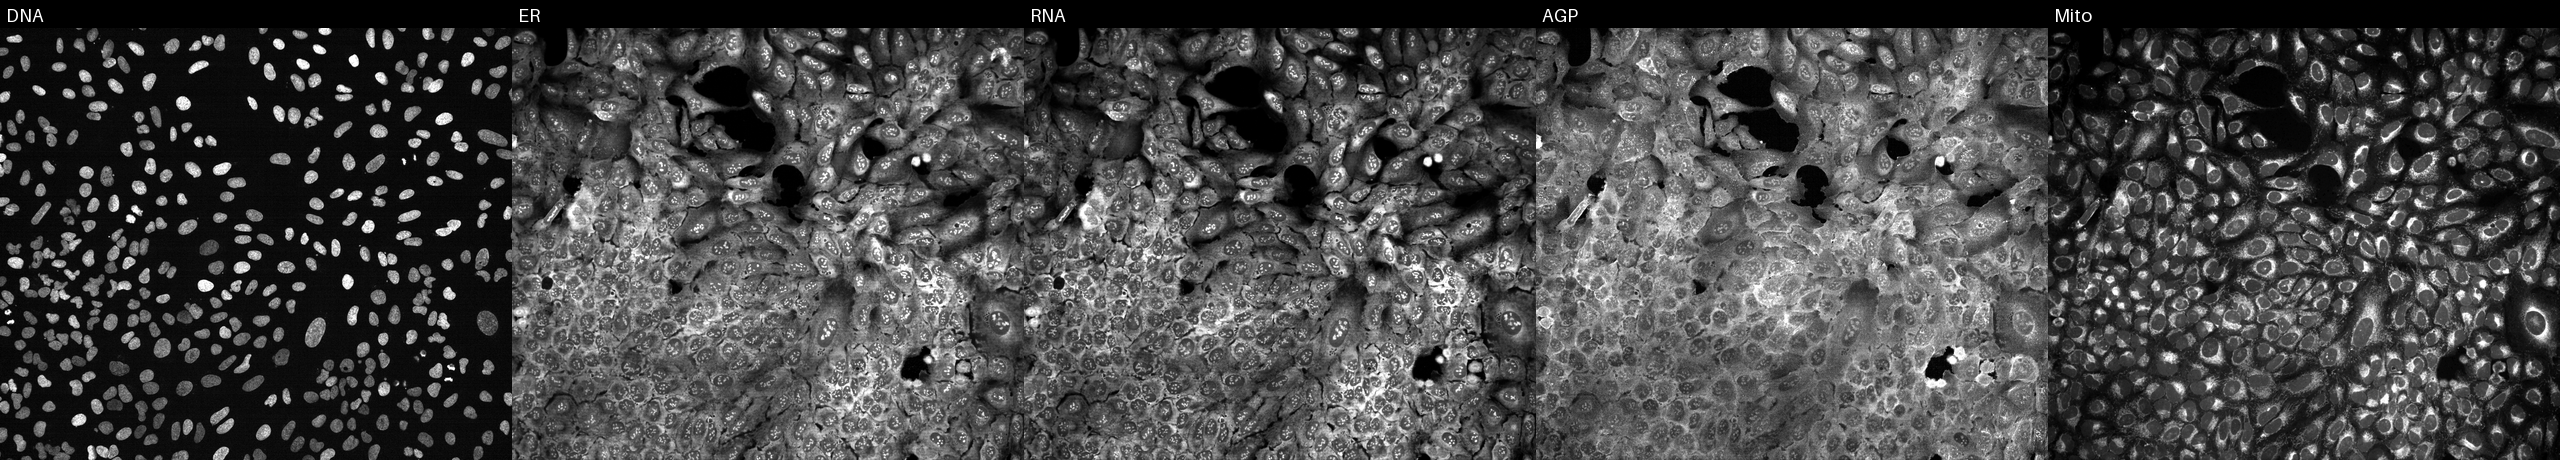
This image strip shows the five Cell Painting channels for a single field of U2OS cells CRISPR-edited to disrupt SDHD (JUMP id JCP2022_806237). The five panels, left to right, show Hoechst 33342, concanavalin A, SYTO 14, phalloidin and WGA, MitoTracker. Source 13, plate CP-CC9-R3-02, well M06.